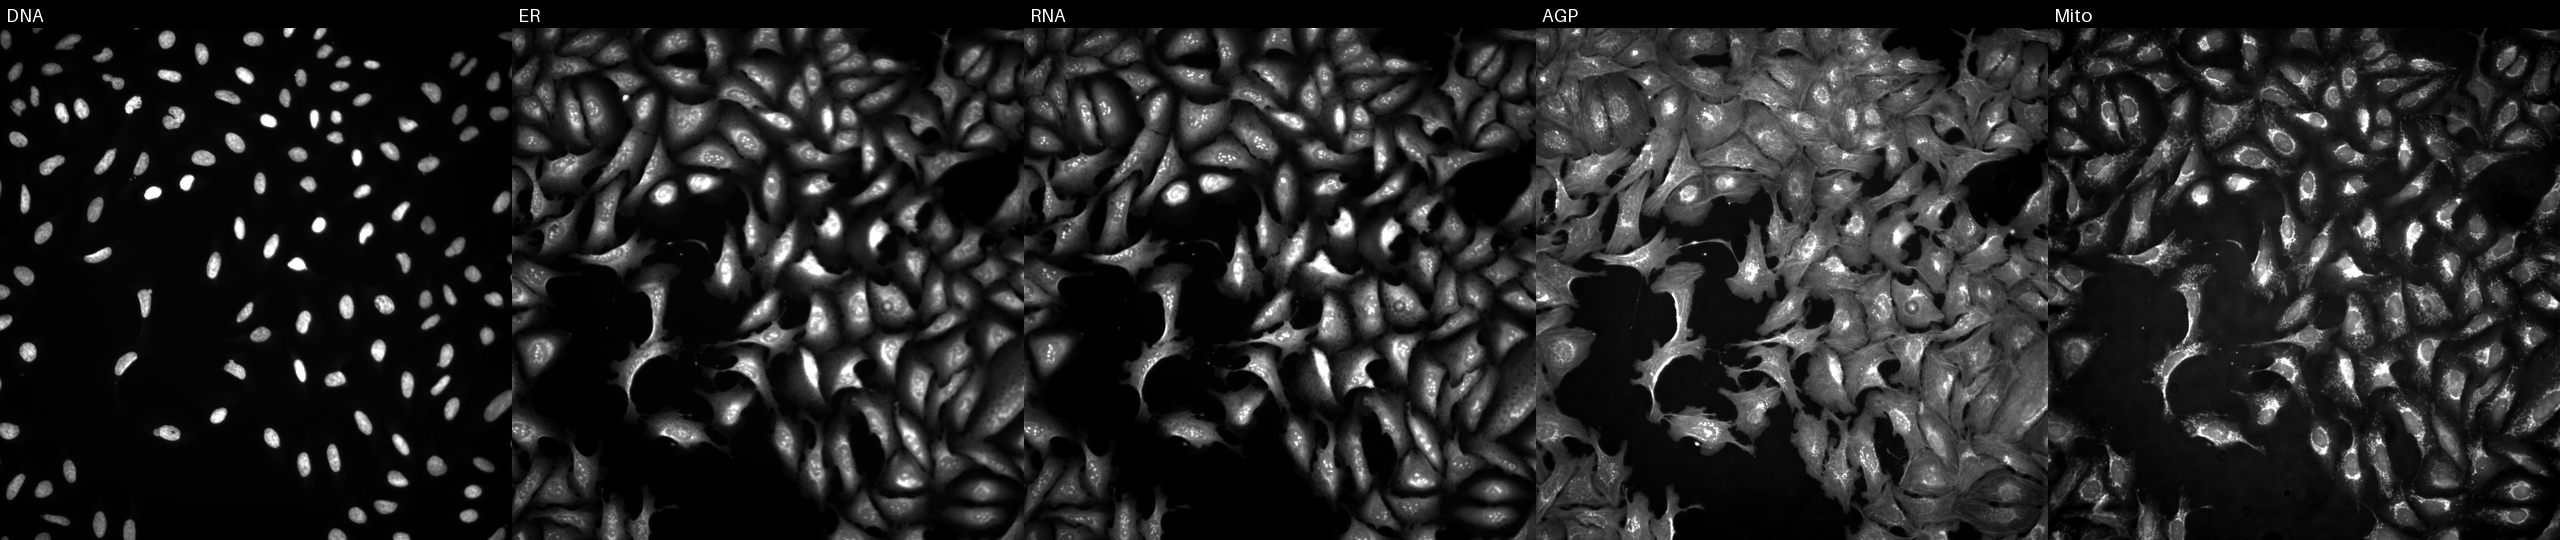
U2OS cells, Cell Painting assay, transduced with an ORF construct for EIF2AK4. Channels (left→right): Hoechst 33342, concanavalin A, SYTO 14, phalloidin and WGA, MitoTracker. Each panel is percentile-stretched 16-bit fluorescence. Source 4, plate BR00123945, well F21.